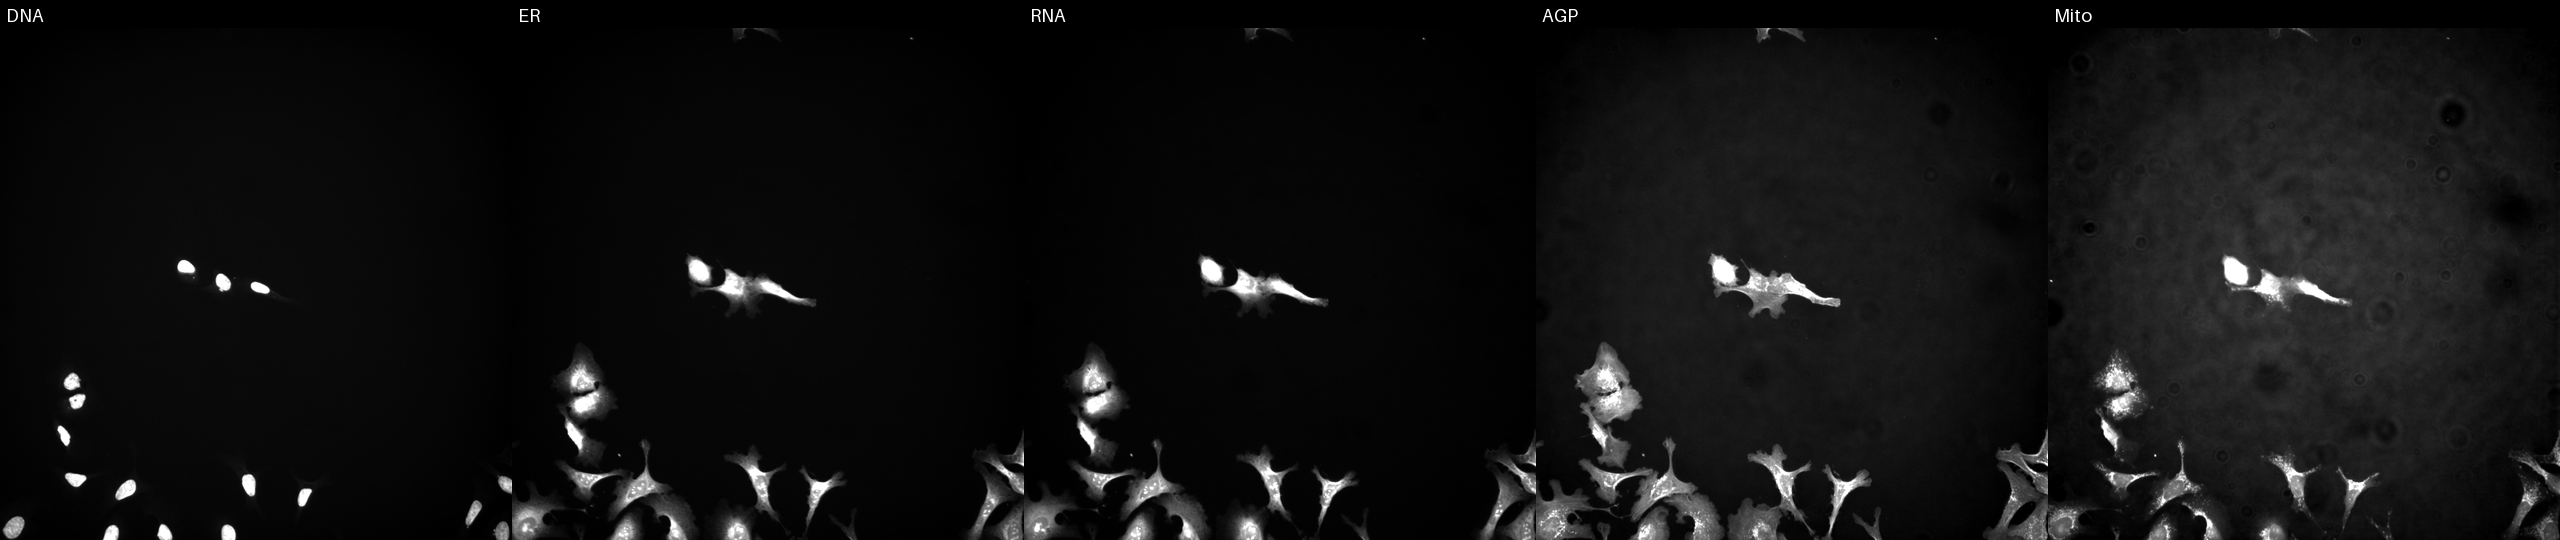
This image strip shows the five Cell Painting channels for a single field of U2OS cells overexpressing PAPSS2 via ORF transduction. From left to right: DNA, ER, RNA, AGP, and Mito.